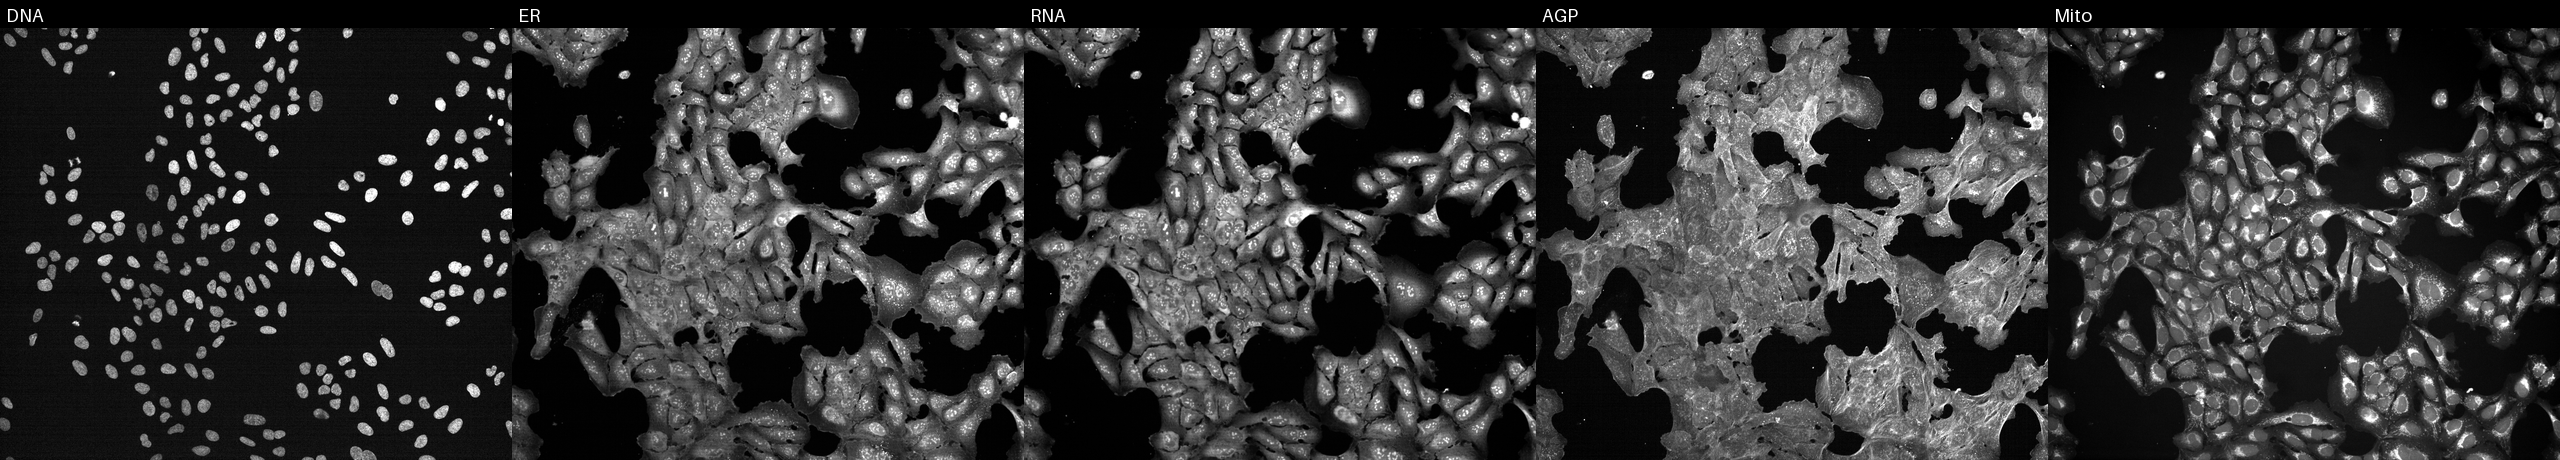
This image strip shows the five Cell Painting channels for a single field of U2OS cells perturbed with a small-molecule compound (InChIKey UCAGLBKTLXCODC-UHFFFAOYSA-N) (JUMP id JCP2022_088224). The five panels, left to right, show Hoechst 33342, concanavalin A, SYTO 14, phalloidin and WGA, MitoTracker.